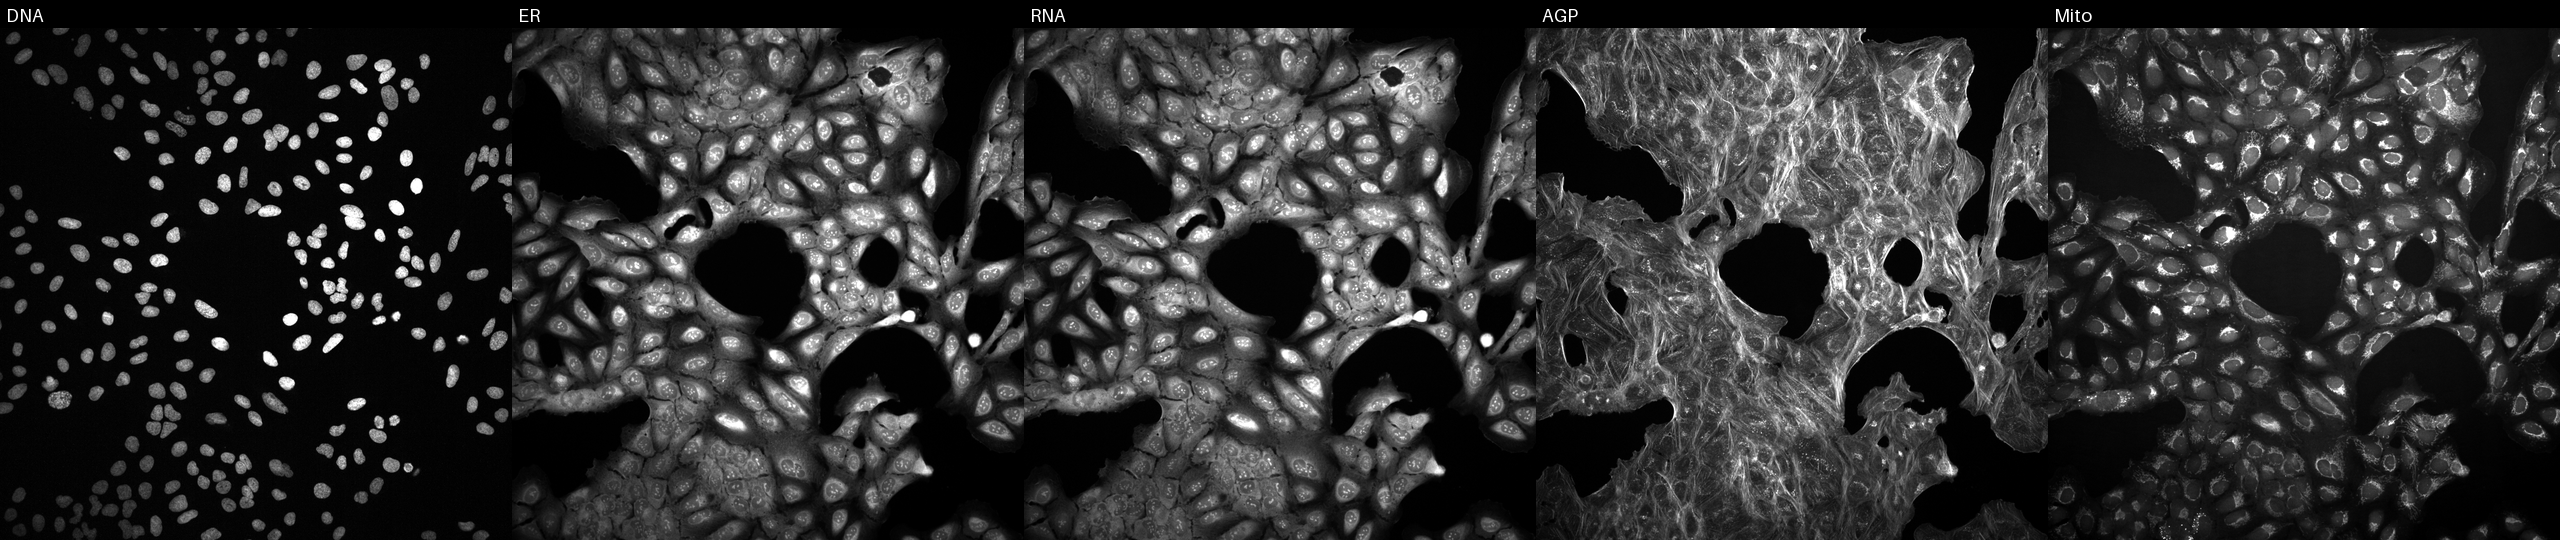
High-content fluorescence microscopy (Cell Painting). Cell line: U2OS. Perturbation: treated with DMSO vehicle only (negative control). The five panels, left to right, show DNA (nuclei); ER (endoplasmic reticulum); RNA (nucleoli and cytoplasmic RNA); AGP (actin cytoskeleton, Golgi, and plasma membrane); Mito (mitochondria). Source 2, plate 1053597936, well K06.